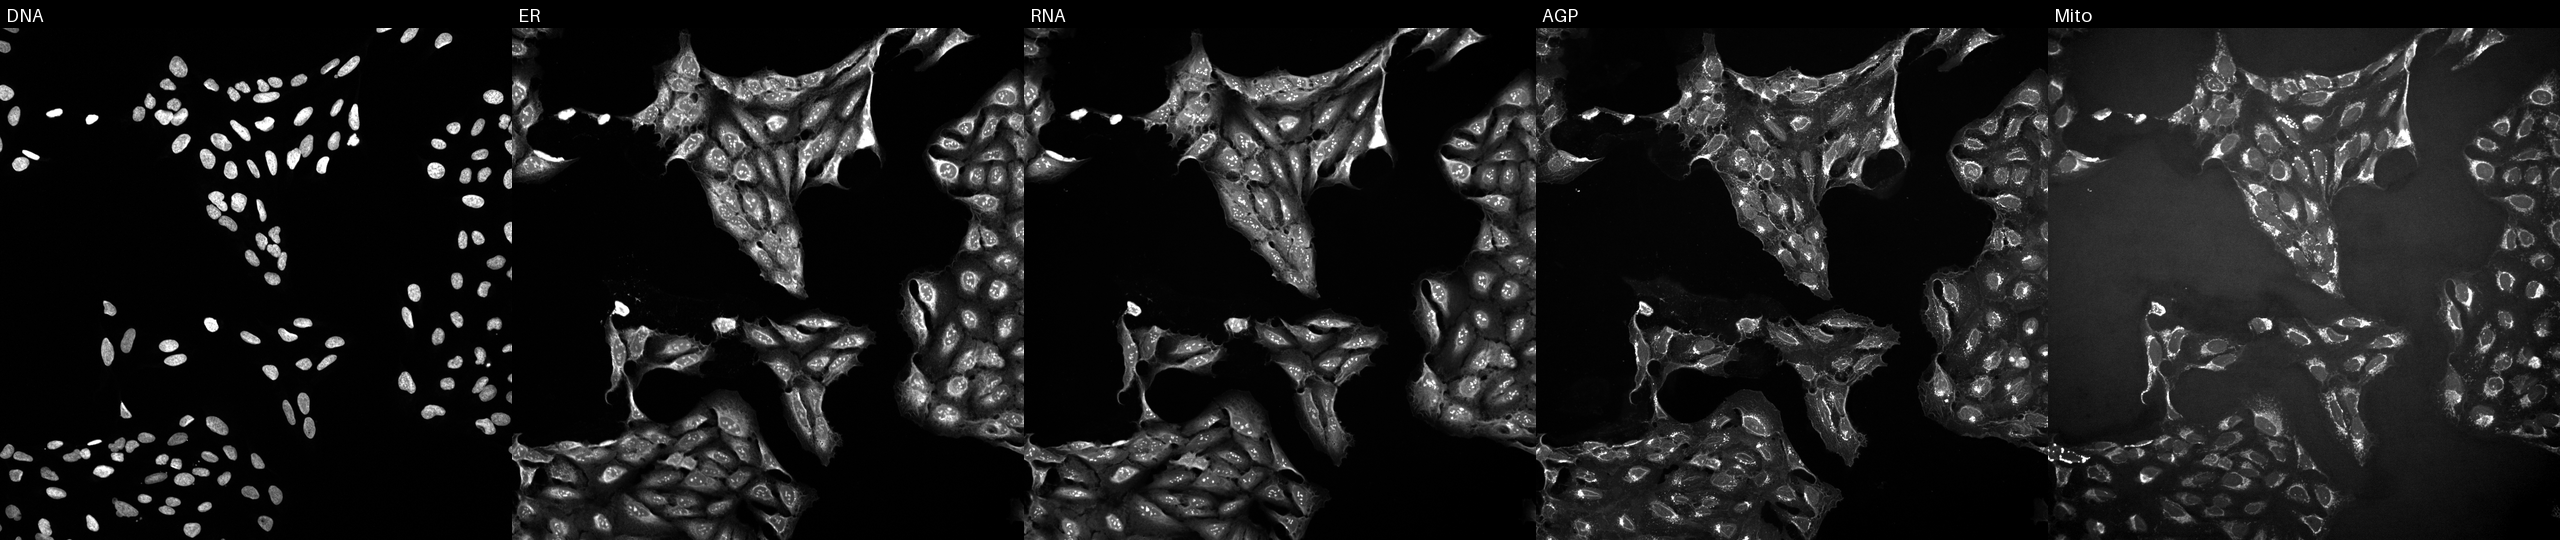
Five-channel Cell Painting image of U2OS cells treated with a small-molecule compound (InChIKey WPEWQEMJFLWMLV-UHFFFAOYSA-N). The five panels, left to right, show Hoechst 33342, concanavalin A, SYTO 14, phalloidin and WGA, MitoTracker.